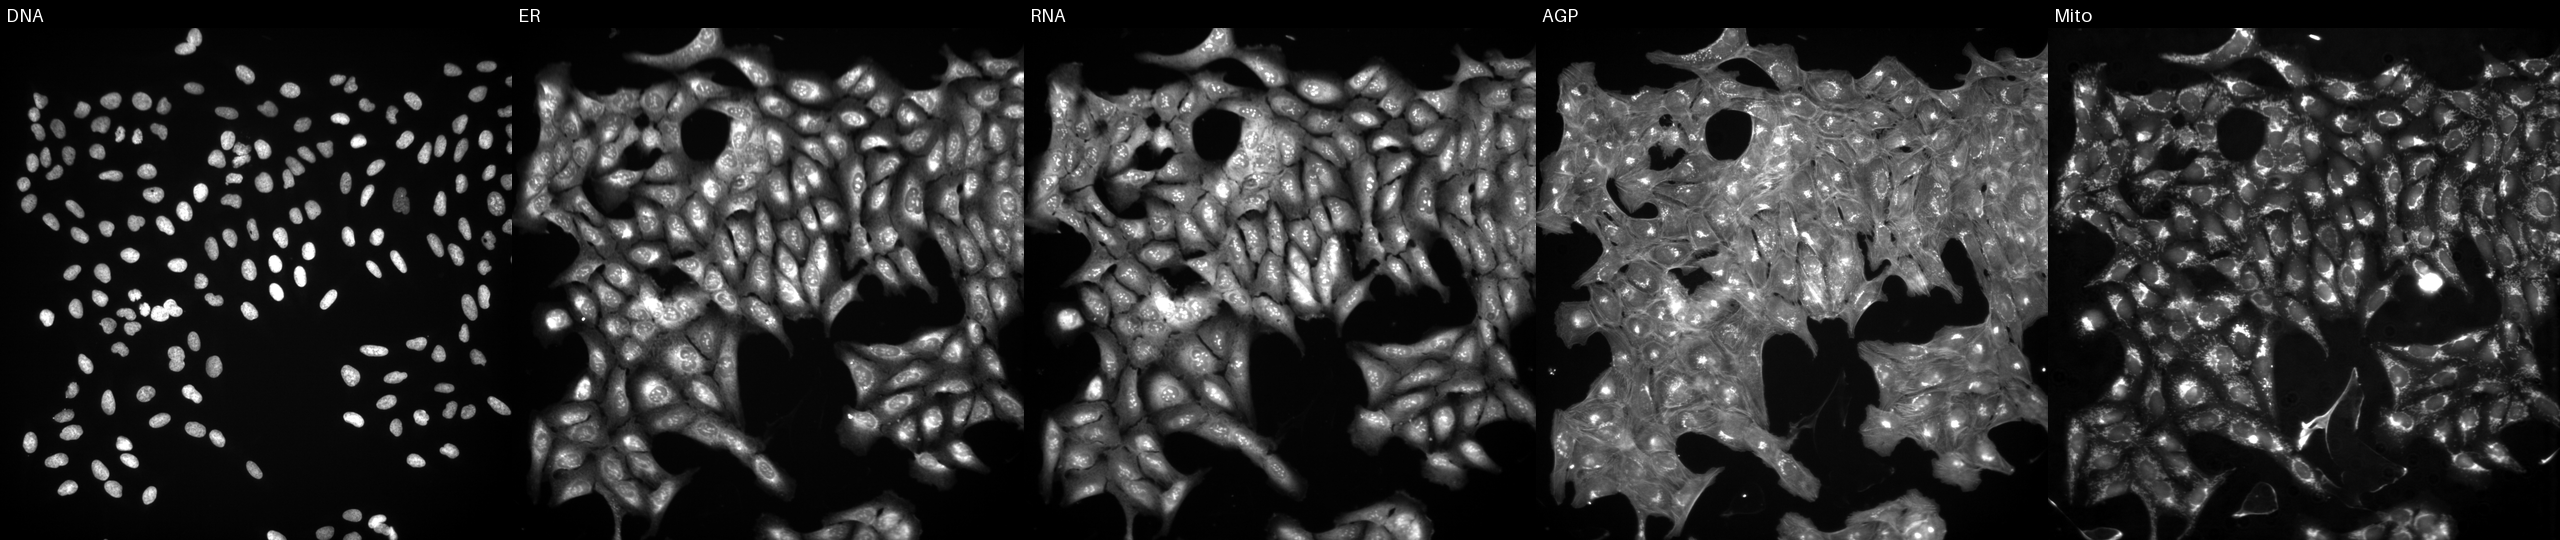
From left to right: DNA, ER, RNA, AGP, and Mito. U2OS osteosarcoma cells exposed to a small-molecule compound (InChIKey LUMCNRKHZRYQOV-UHFFFAOYSA-N) (JUMP id JCP2022_051798). Cell Painting assay, JUMP-CP dataset. Source 3, plate BR5867a3, well A21.